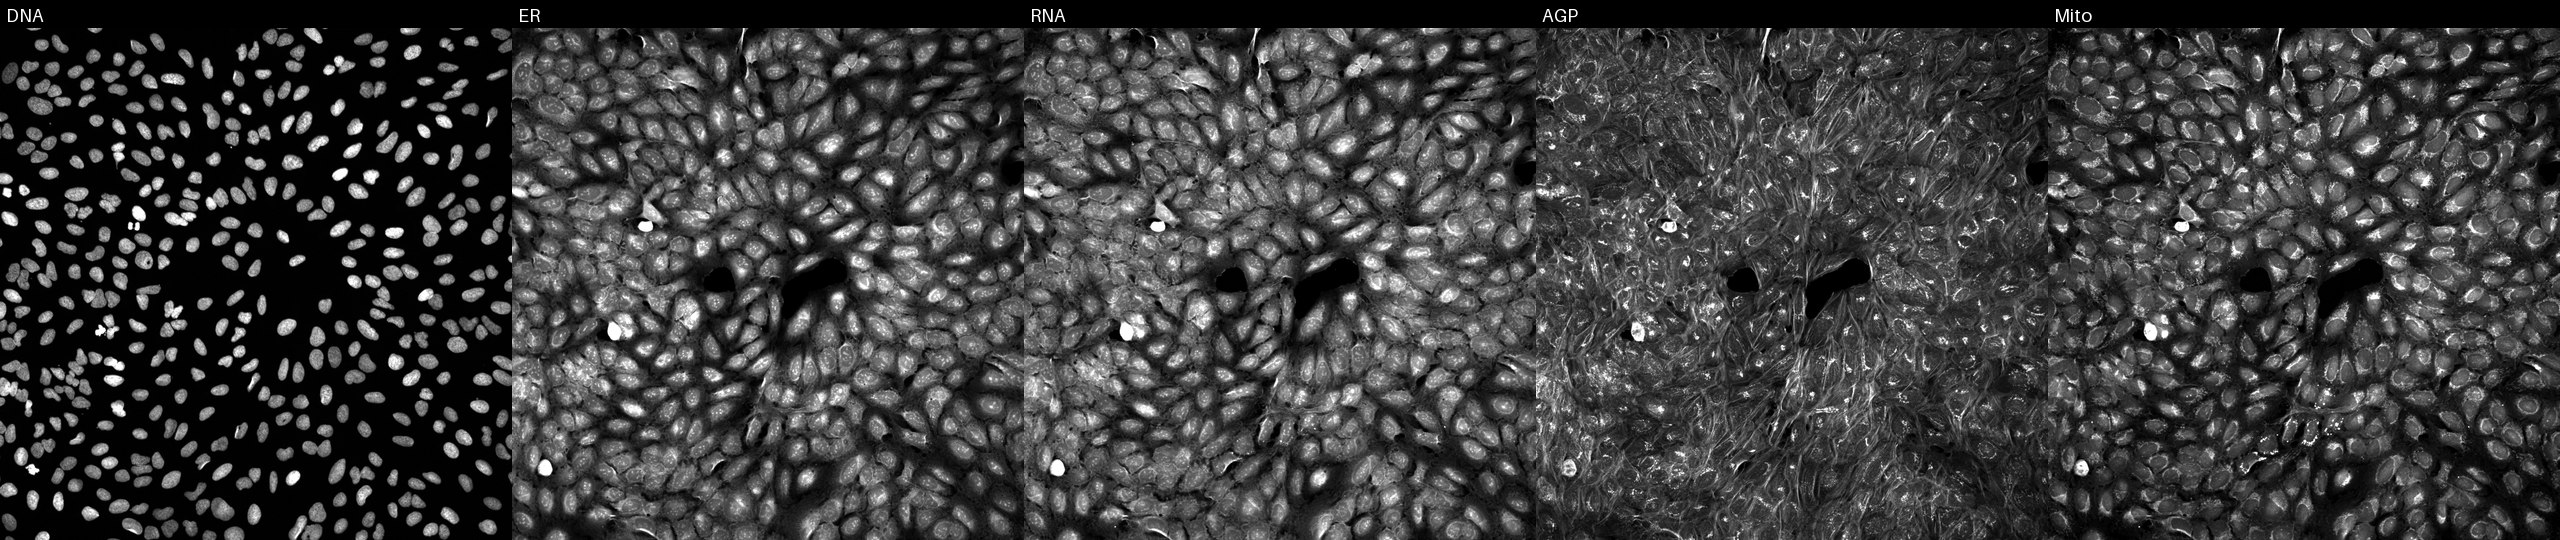
The five panels, left to right, show DNA (nuclei); ER (endoplasmic reticulum); RNA (nucleoli and cytoplasmic RNA); AGP (actin cytoskeleton, Golgi, and plasma membrane); Mito (mitochondria). U2OS osteosarcoma cells exposed to a small-molecule compound [SMILES: COc1ccc(NS(=O)(=O)c2ccc(-c3c(C)noc3C)cc2)cc1OC]. Cell Painting assay, JUMP-CP dataset. Source 5, plate APTJUM105, well F12.